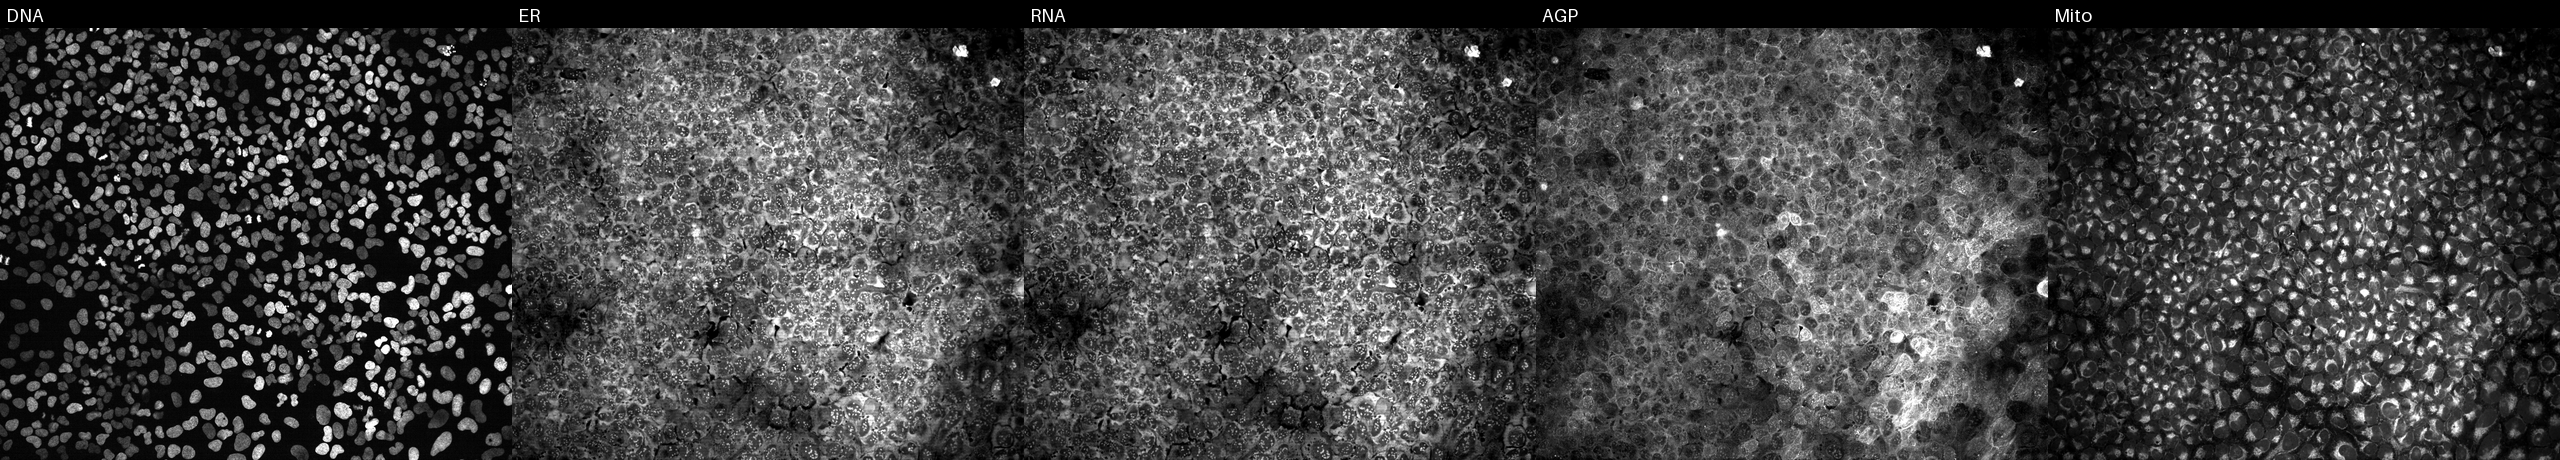
JUMP Cell Painting — CRISPR plate. U2OS cells with no CRISPR guide (negative control) (JUMP id JCP2022_800001). From left to right: DNA, ER, RNA, AGP, and Mito.